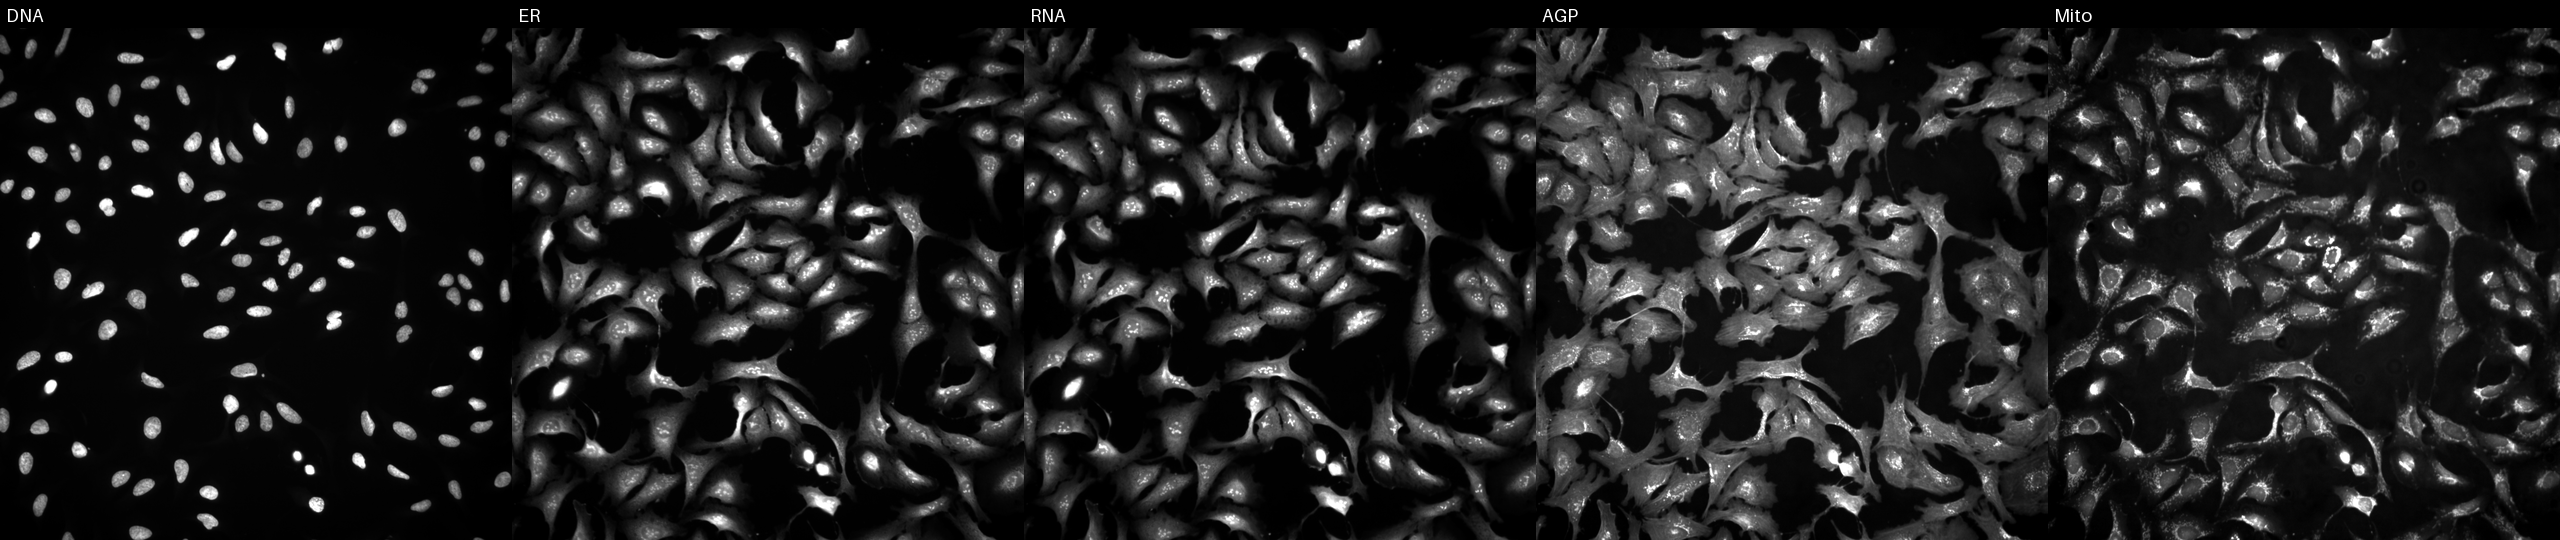
U2OS cells, Cell Painting assay, transduced with an ORF construct for CSNK1G3. The five panels, left to right, show DNA, ER, RNA, AGP, and Mito. Each panel is percentile-stretched 16-bit fluorescence. Source 4, plate BR00123945, well M02.